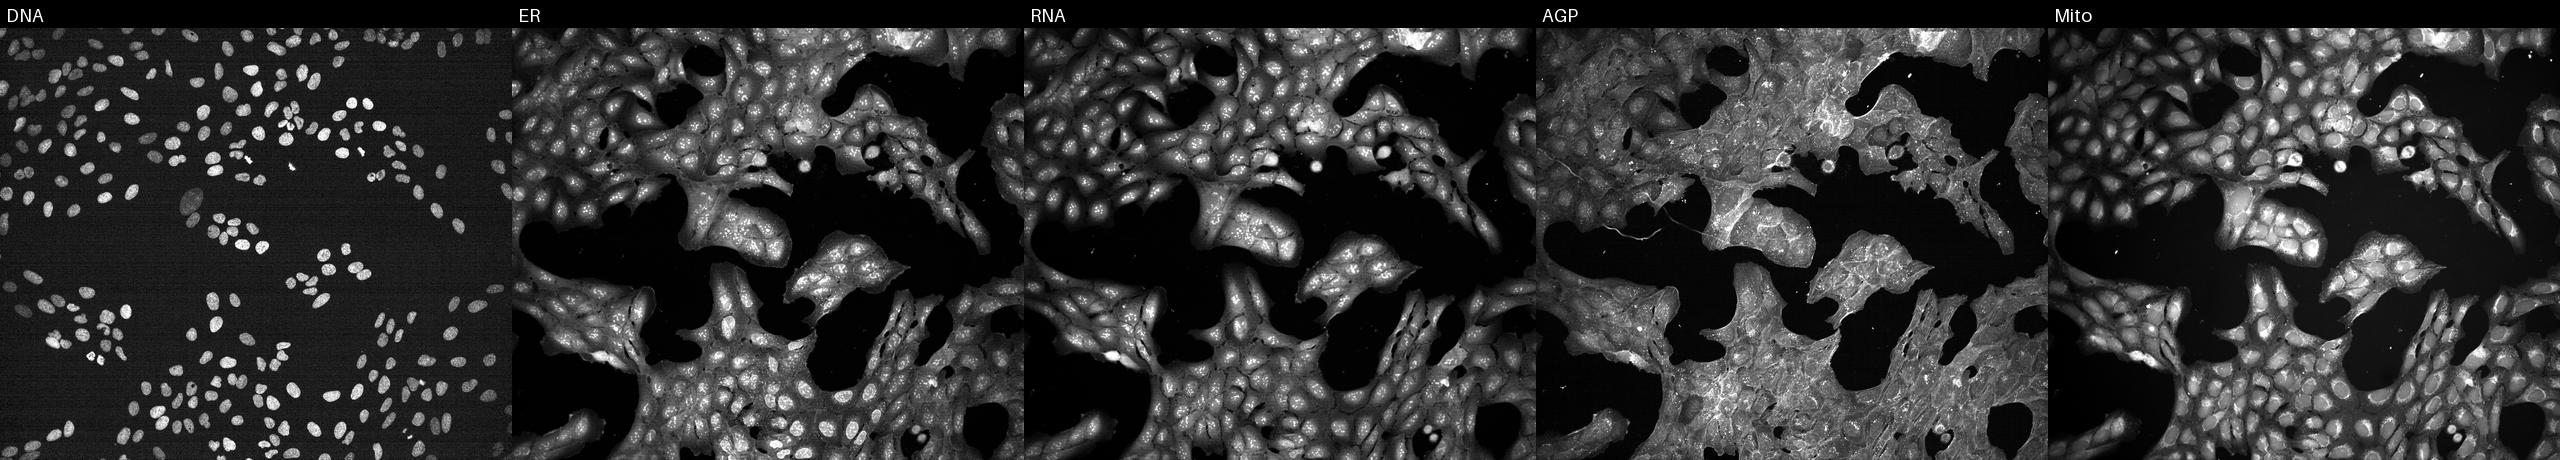
High-content fluorescence microscopy (Cell Painting). Cell line: U2OS. Perturbation: perturbed with a small-molecule compound (InChIKey UZDORQWMYRRLQV-UHFFFAOYSA-N). Panels show, left to right, DNA (nuclei); ER (endoplasmic reticulum); RNA (nucleoli and cytoplasmic RNA); AGP (actin cytoskeleton, Golgi, and plasma membrane); Mito (mitochondria). Source 7, plate CP1-SC1-25, well E21.